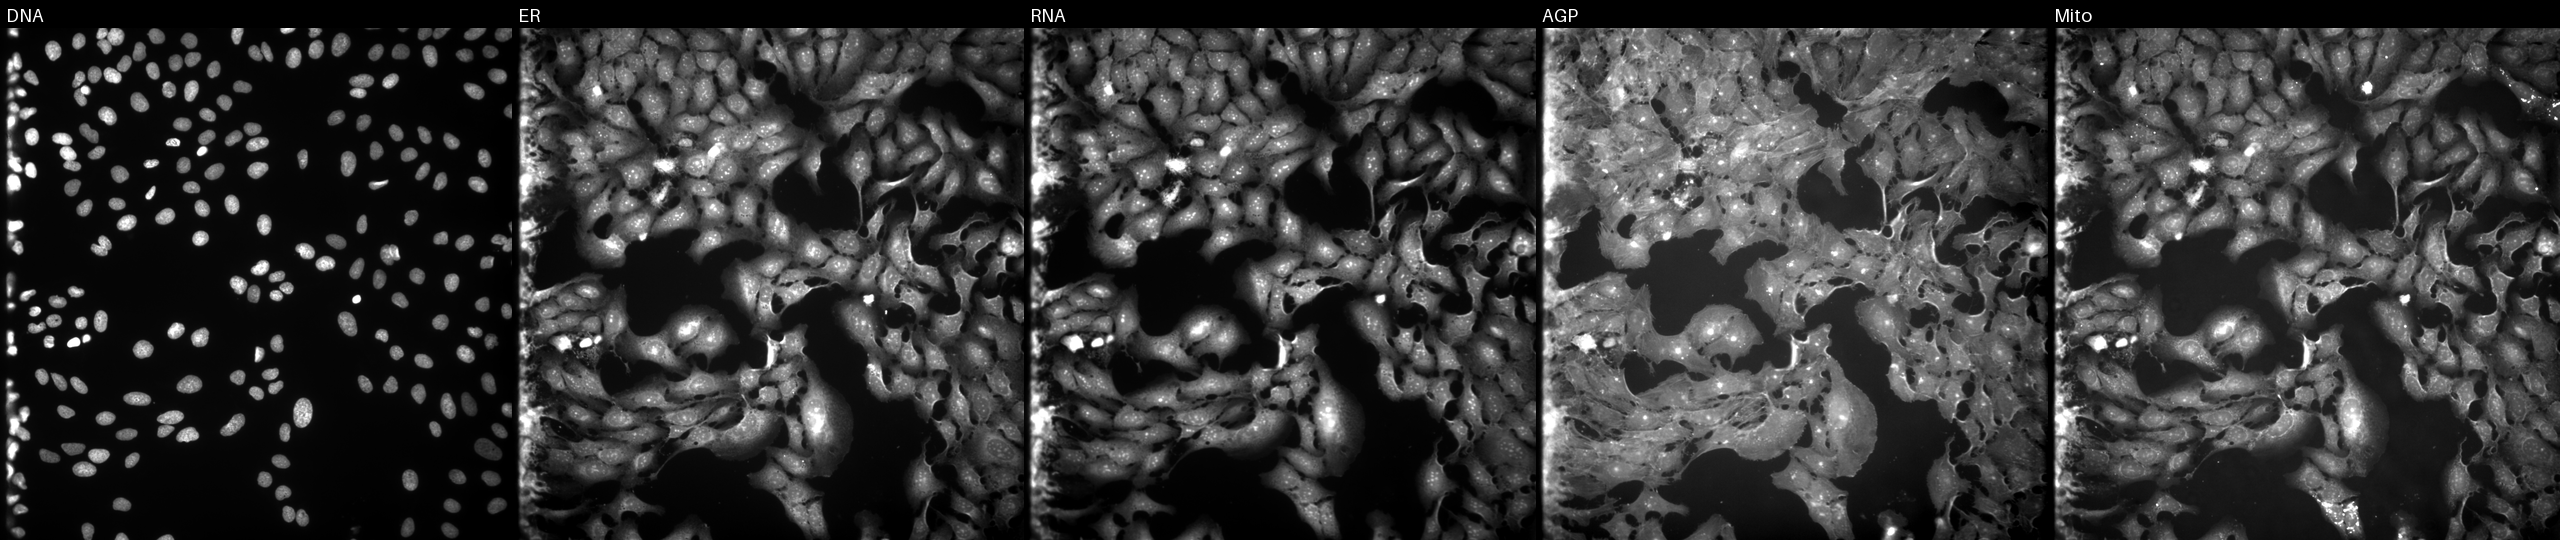
This image strip shows the five Cell Painting channels for a single field of U2OS cells exposed to the positive-control compound FK-866 (JUMP id JCP2022_046054). Panels show, left to right, DNA, ER, RNA, AGP, and Mito. Source 9, plate GR00003382, well D24.